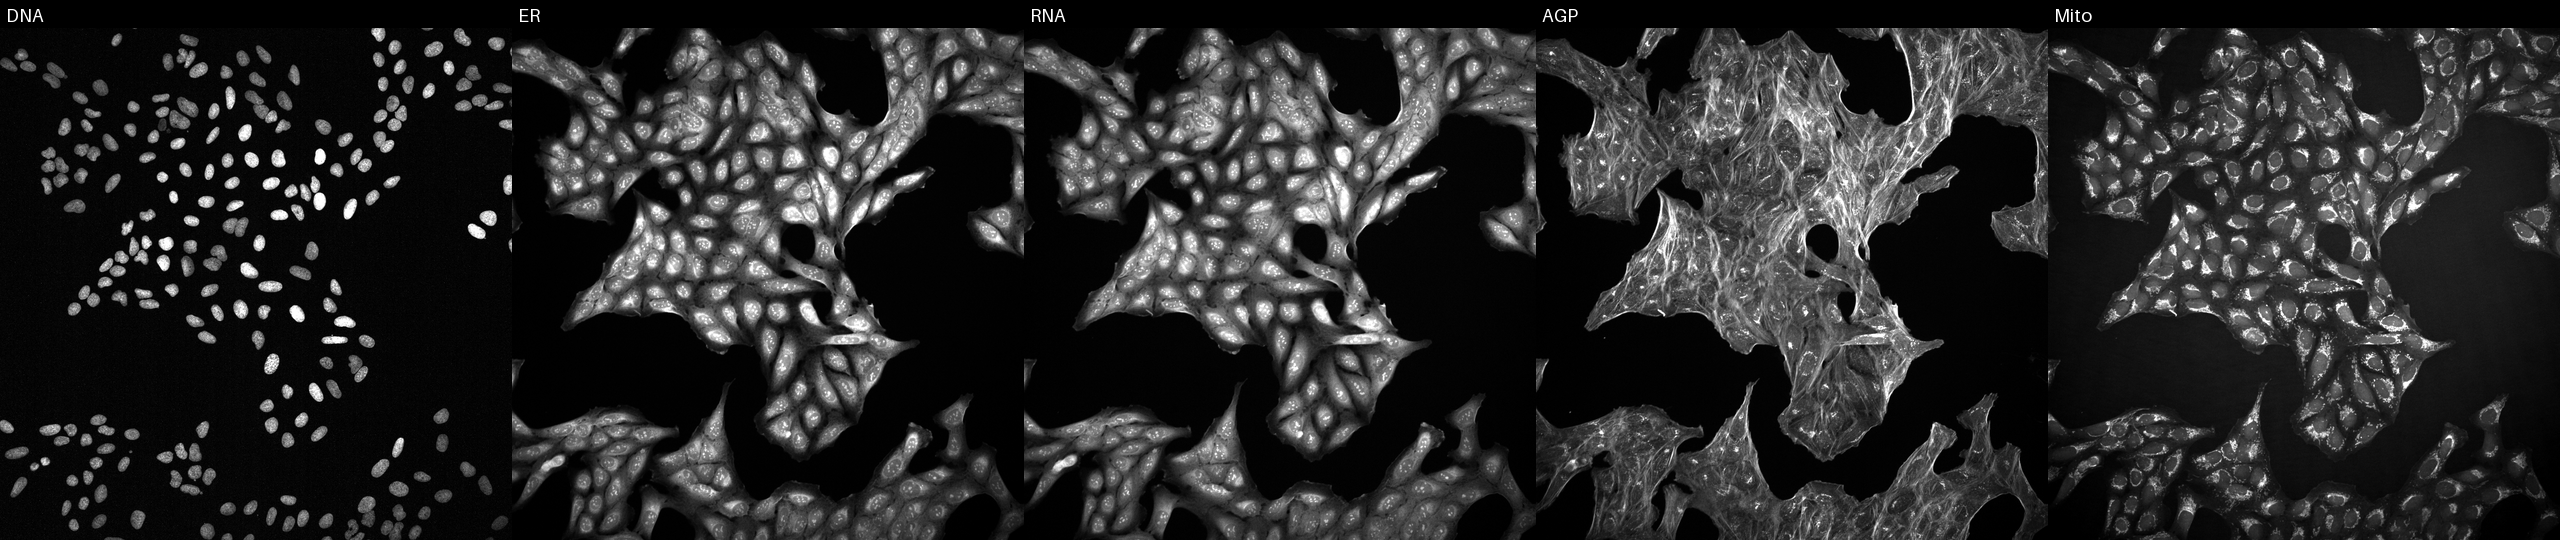
Five-channel Cell Painting image of U2OS cells treated with a small-molecule compound [SMILES: O=C(Nc1cccc(Br)c1)c1cccc(S(=O)(=O)N2CCCCCC2)c1] (JUMP id JCP2022_038096). The five panels, left to right, show Hoechst 33342, concanavalin A, SYTO 14, phalloidin and WGA, MitoTracker.